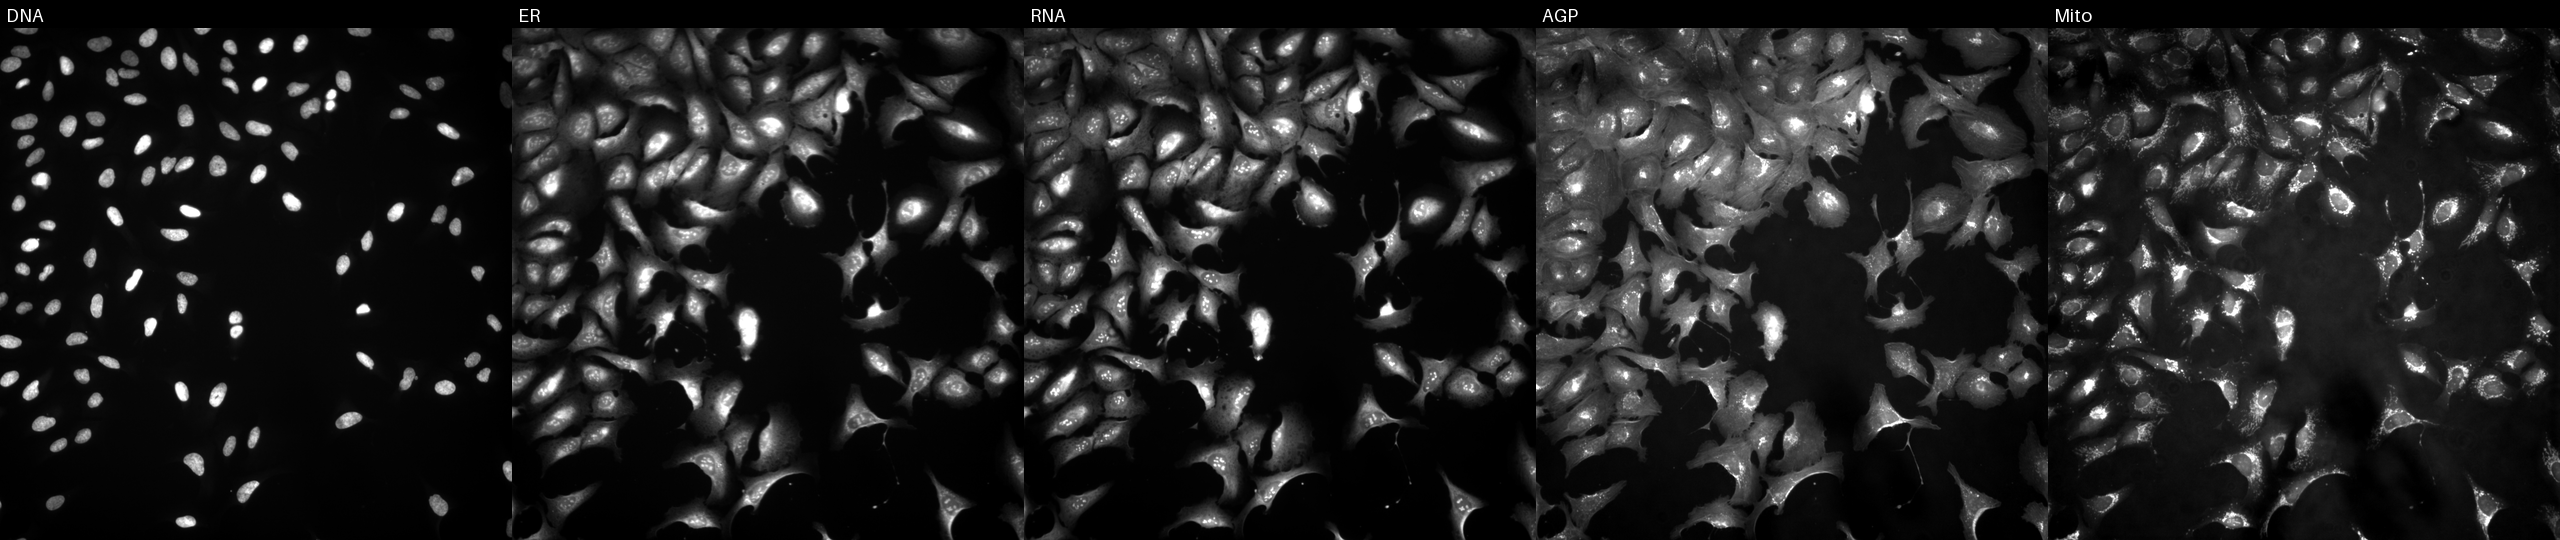
This image strip shows the five Cell Painting channels for a single field of U2OS cells transduced with an ORF construct for BDH1. From left to right: DNA, ER, RNA, AGP, and Mito.